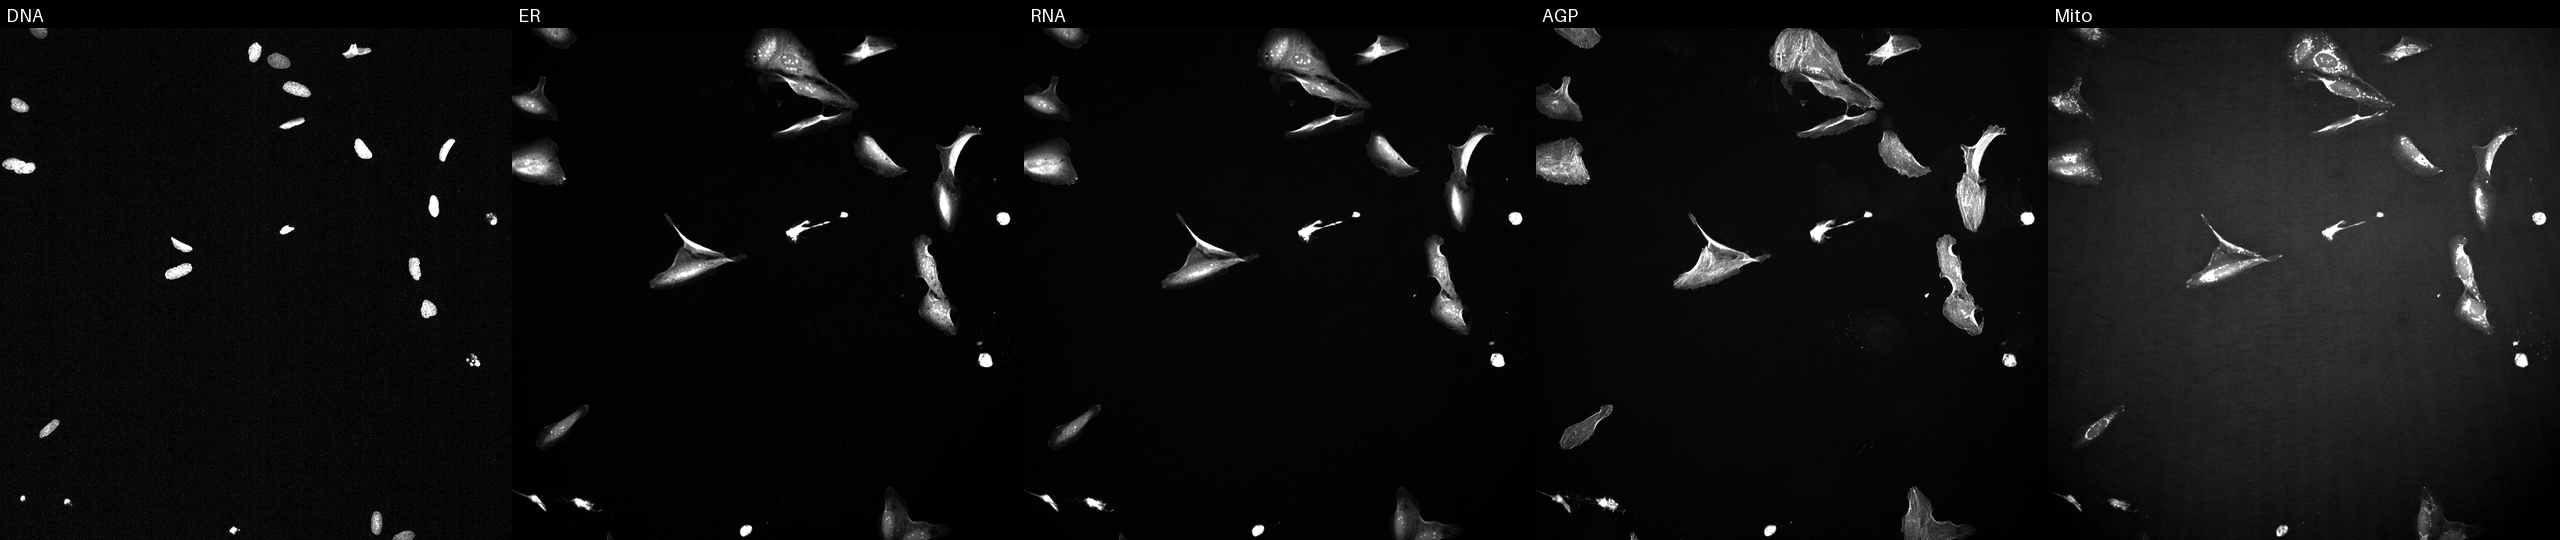
JUMP Cell Painting — TARGET2 plate. U2OS cells treated with a small-molecule compound (JUMP id JCP2022_033400). The five panels, left to right, show Hoechst 33342, concanavalin A, SYTO 14, phalloidin and WGA, MitoTracker.